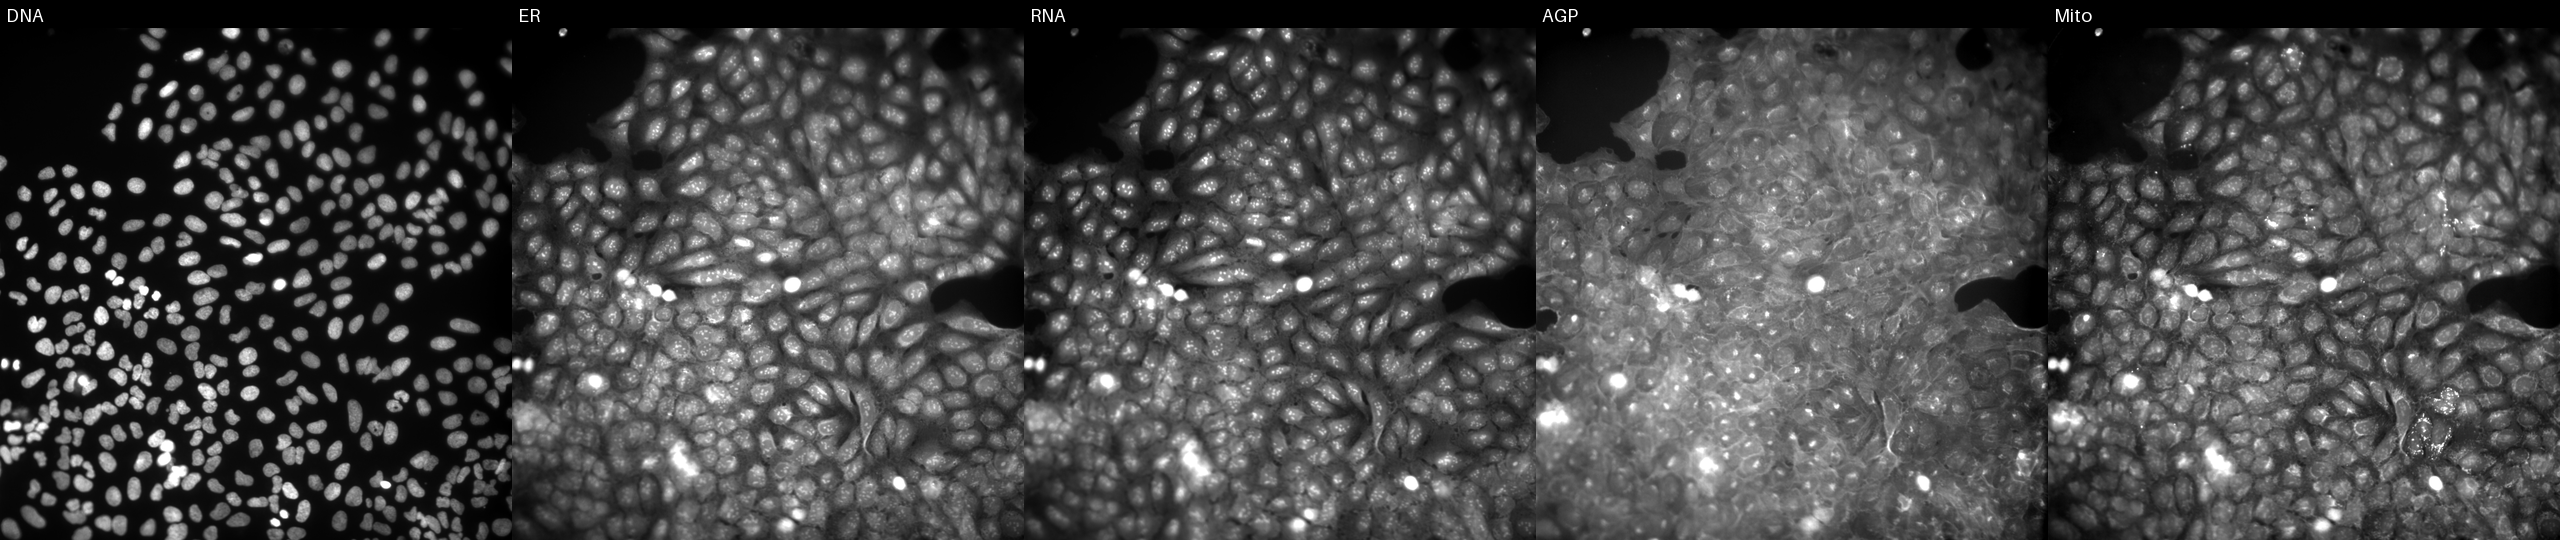
Five-channel Cell Painting image of U2OS cells exposed to a small-molecule compound (InChIKey HIWNNXHGUUWDCK-UHFFFAOYSA-N). Channels (left→right): DNA (nuclei); ER (endoplasmic reticulum); RNA (nucleoli and cytoplasmic RNA); AGP (actin cytoskeleton, Golgi, and plasma membrane); Mito (mitochondria). Source 9, plate GR00003381, well AE06.